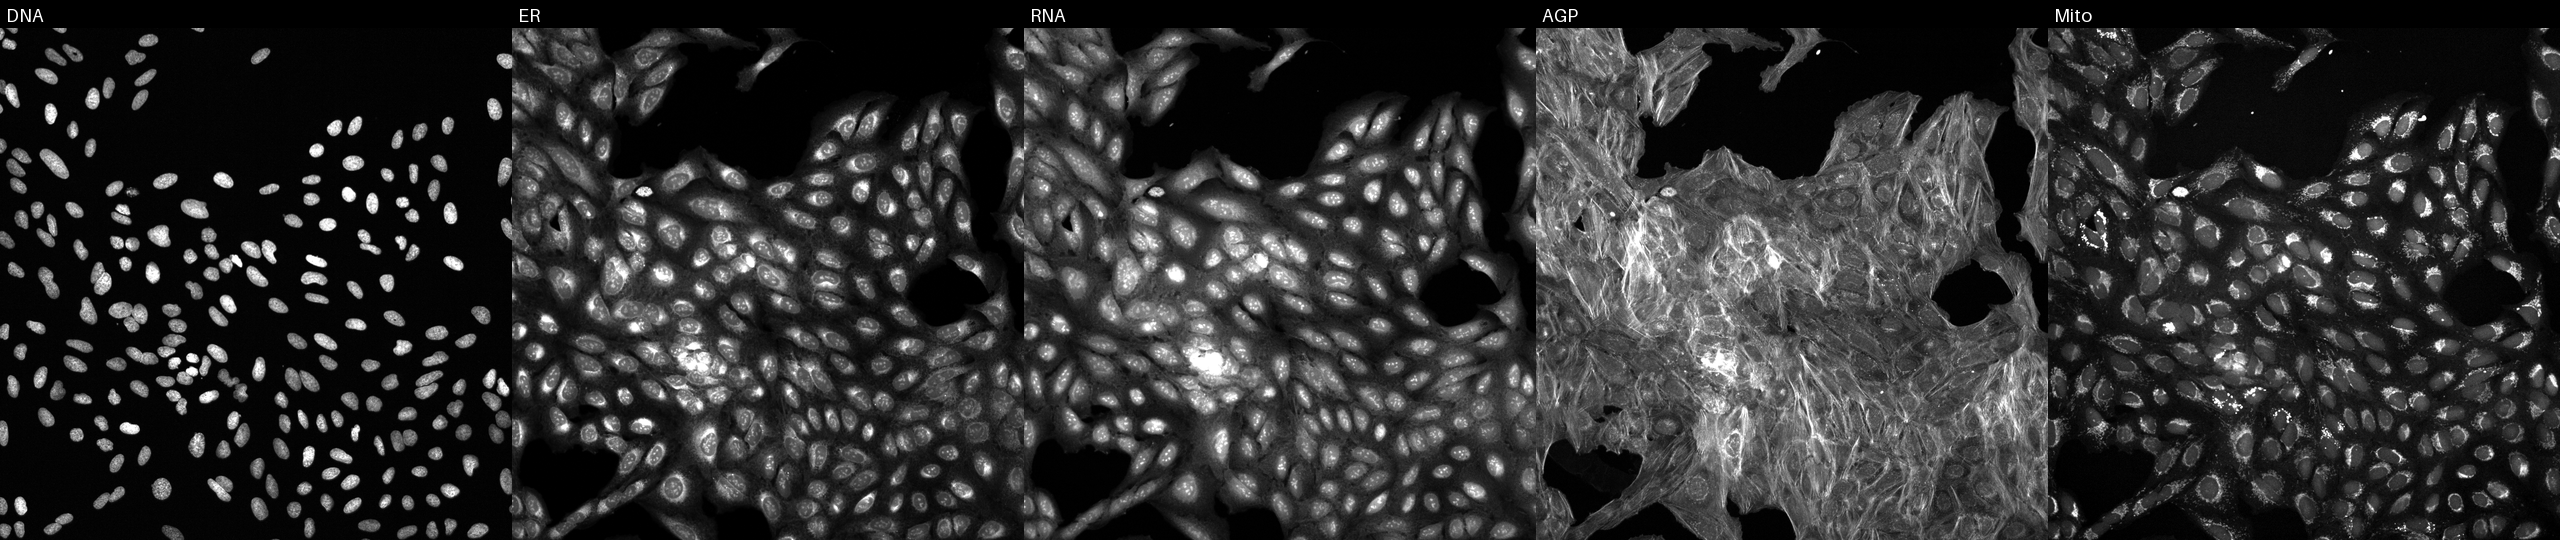
JUMP Cell Painting — COMPOUND plate. U2OS cells exposed to a small-molecule compound (InChIKey ZIQCKIBAUUBRGU-UHFFFAOYSA-N). Channels (left→right): DNA, ER, RNA, AGP, and Mito. Source 6, plate 110000293082, well K03.